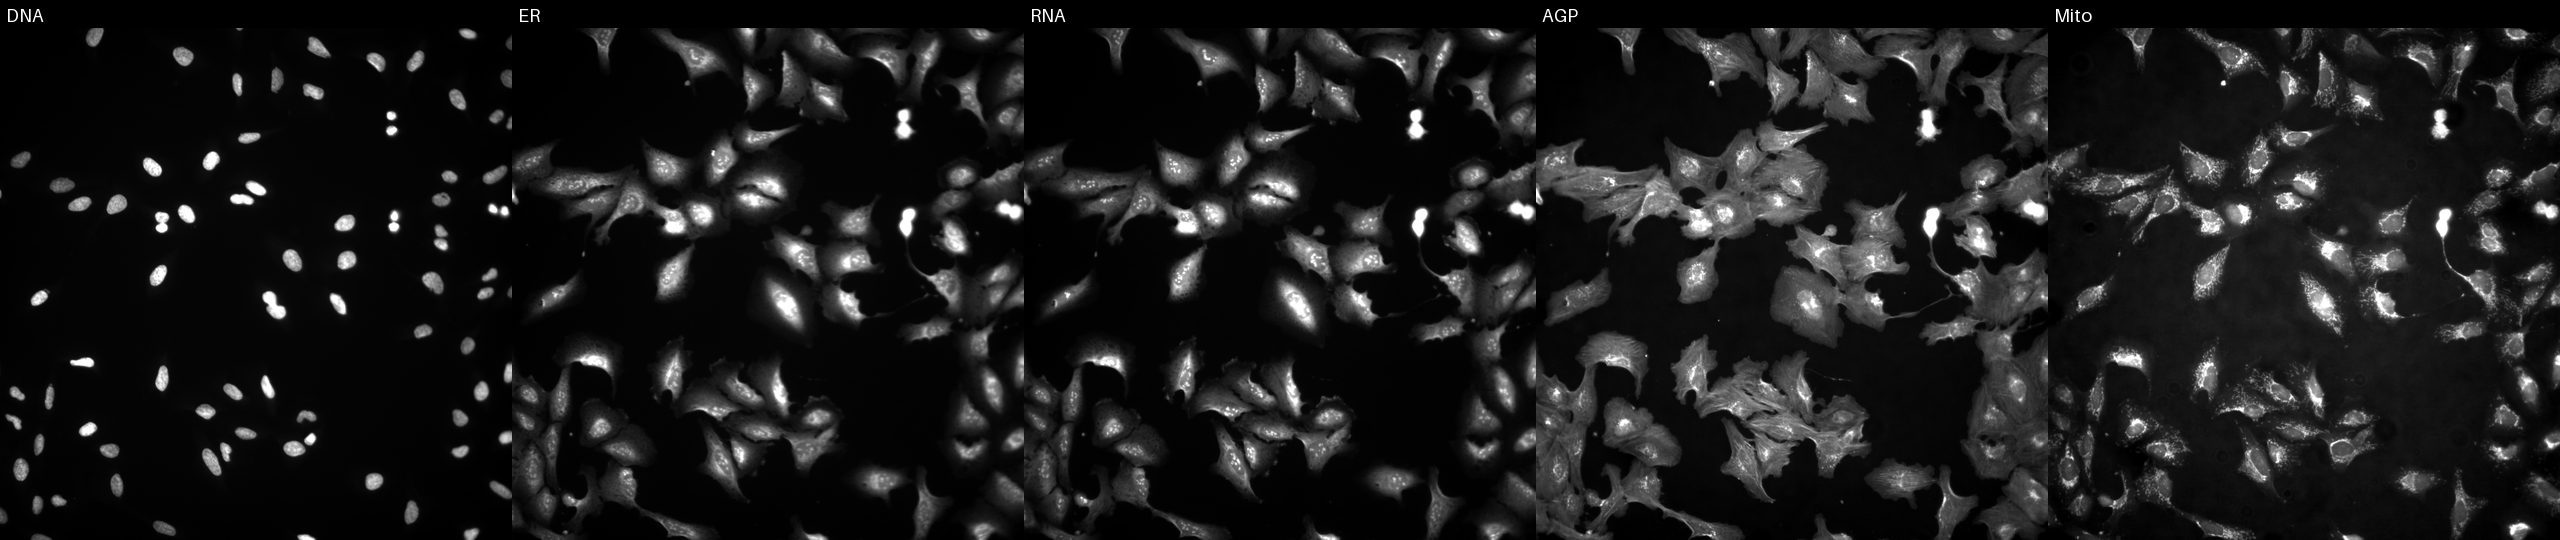
This image strip shows the five Cell Painting channels for a single field of U2OS cells transduced with an ORF construct for NHLRC4. From left to right: DNA, ER, RNA, AGP, and Mito. Source 4, plate BR00124784, well N23.